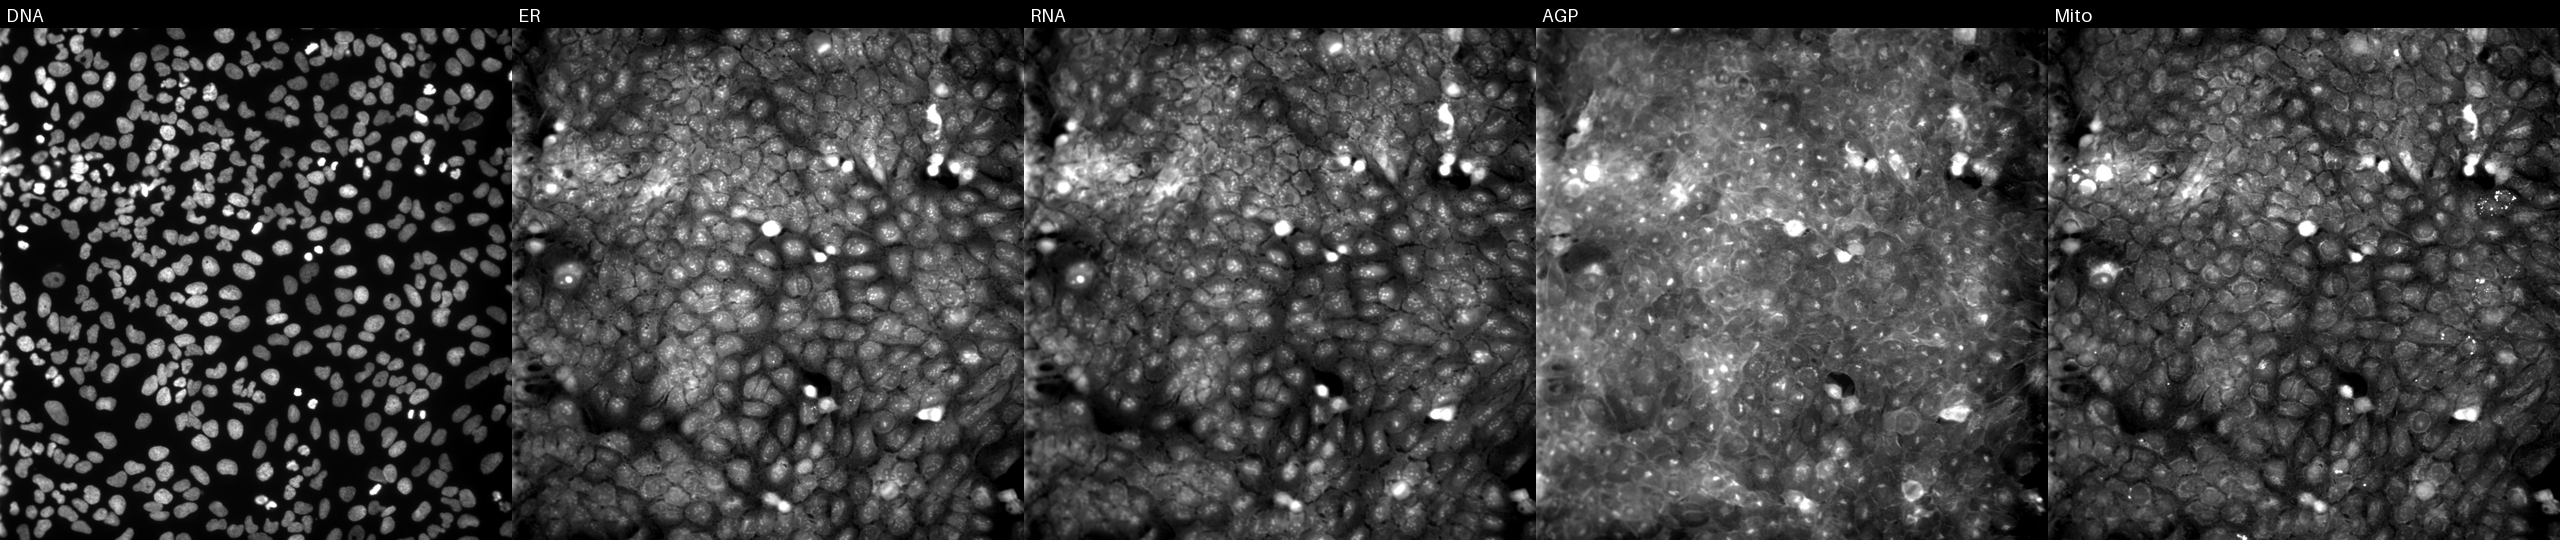
JUMP Cell Painting — COMPOUND plate. U2OS cells exposed to a small-molecule compound (JUMP id JCP2022_082826). Panels show, left to right, DNA, ER, RNA, AGP, and Mito.